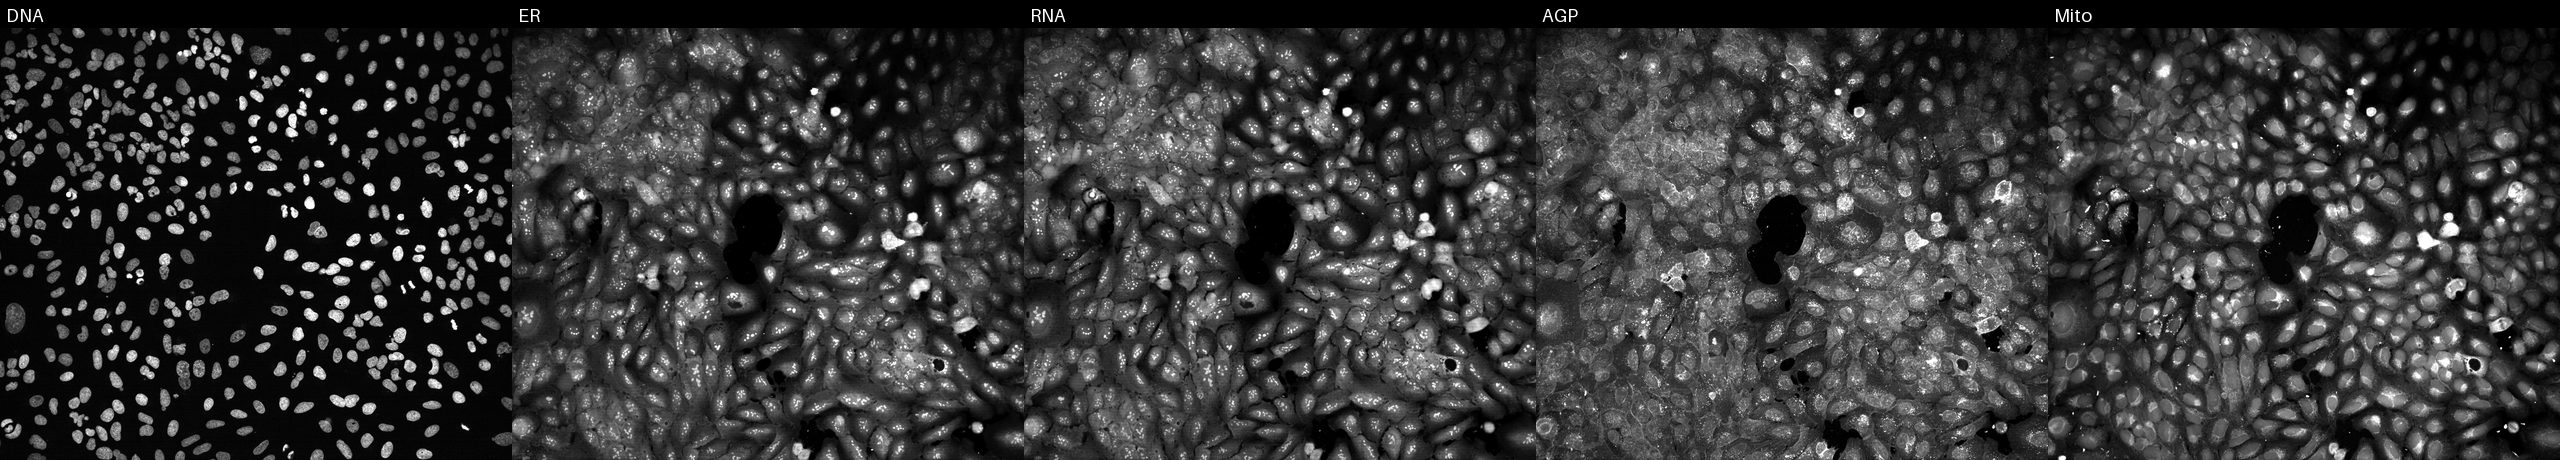
High-content fluorescence microscopy (Cell Painting). Cell line: U2OS. Perturbation: CRISPR-edited to disrupt GJA5 (JUMP id JCP2022_802694). Panels show, left to right, DNA (nuclei); ER (endoplasmic reticulum); RNA (nucleoli and cytoplasmic RNA); AGP (actin cytoskeleton, Golgi, and plasma membrane); Mito (mitochondria).